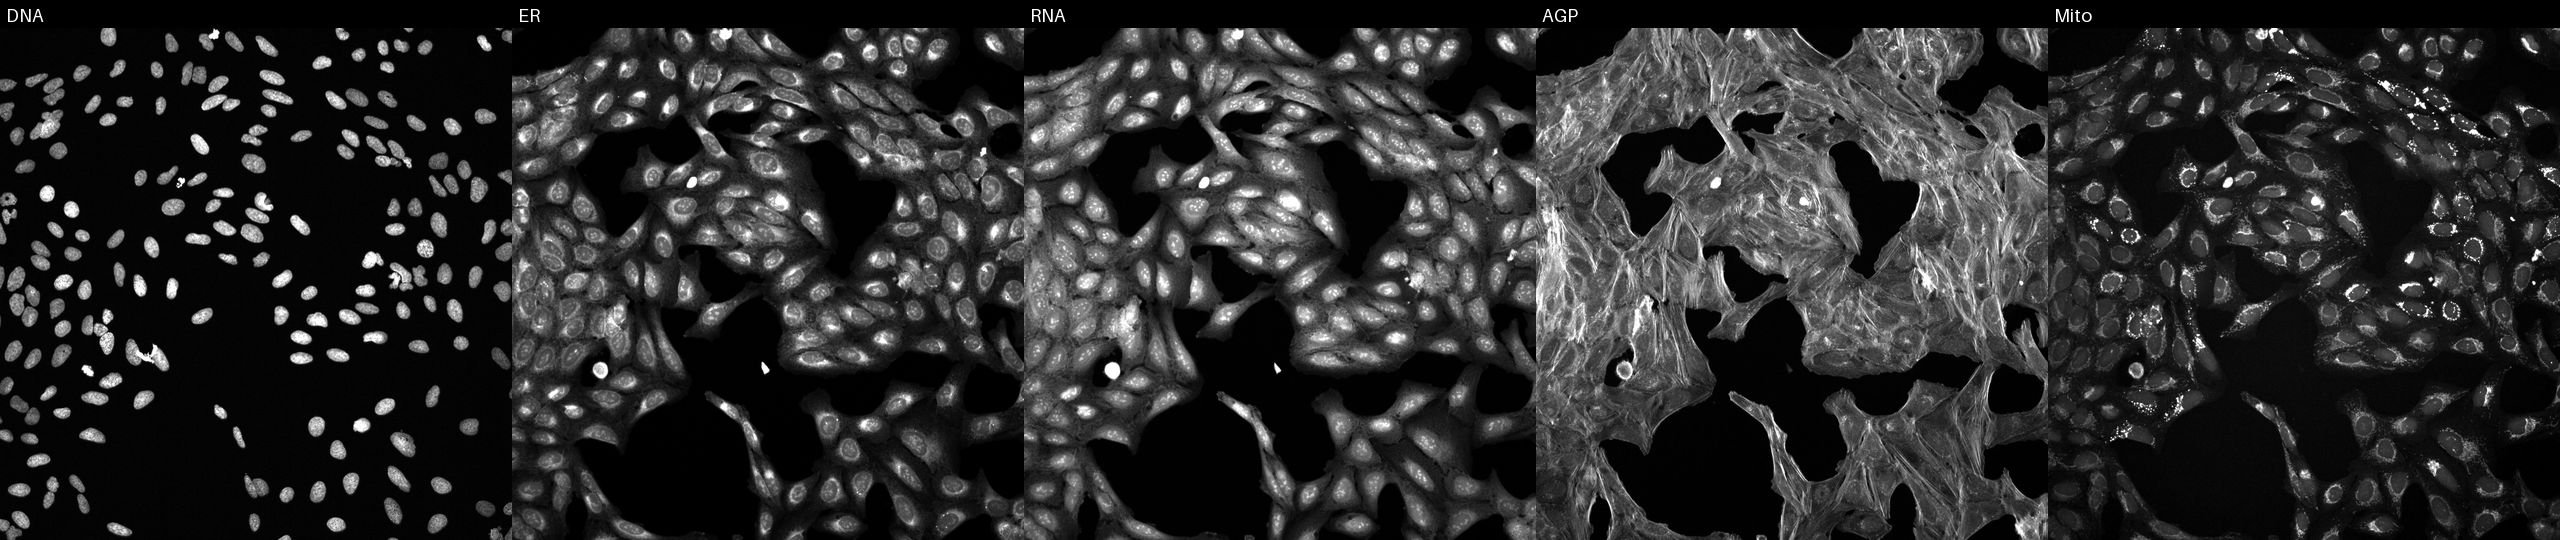
Five-channel Cell Painting image of U2OS cells treated with DMSO vehicle only (negative control) (JUMP id JCP2022_033924). Channels (left→right): DNA (nuclei); ER (endoplasmic reticulum); RNA (nucleoli and cytoplasmic RNA); AGP (actin cytoskeleton, Golgi, and plasma membrane); Mito (mitochondria).